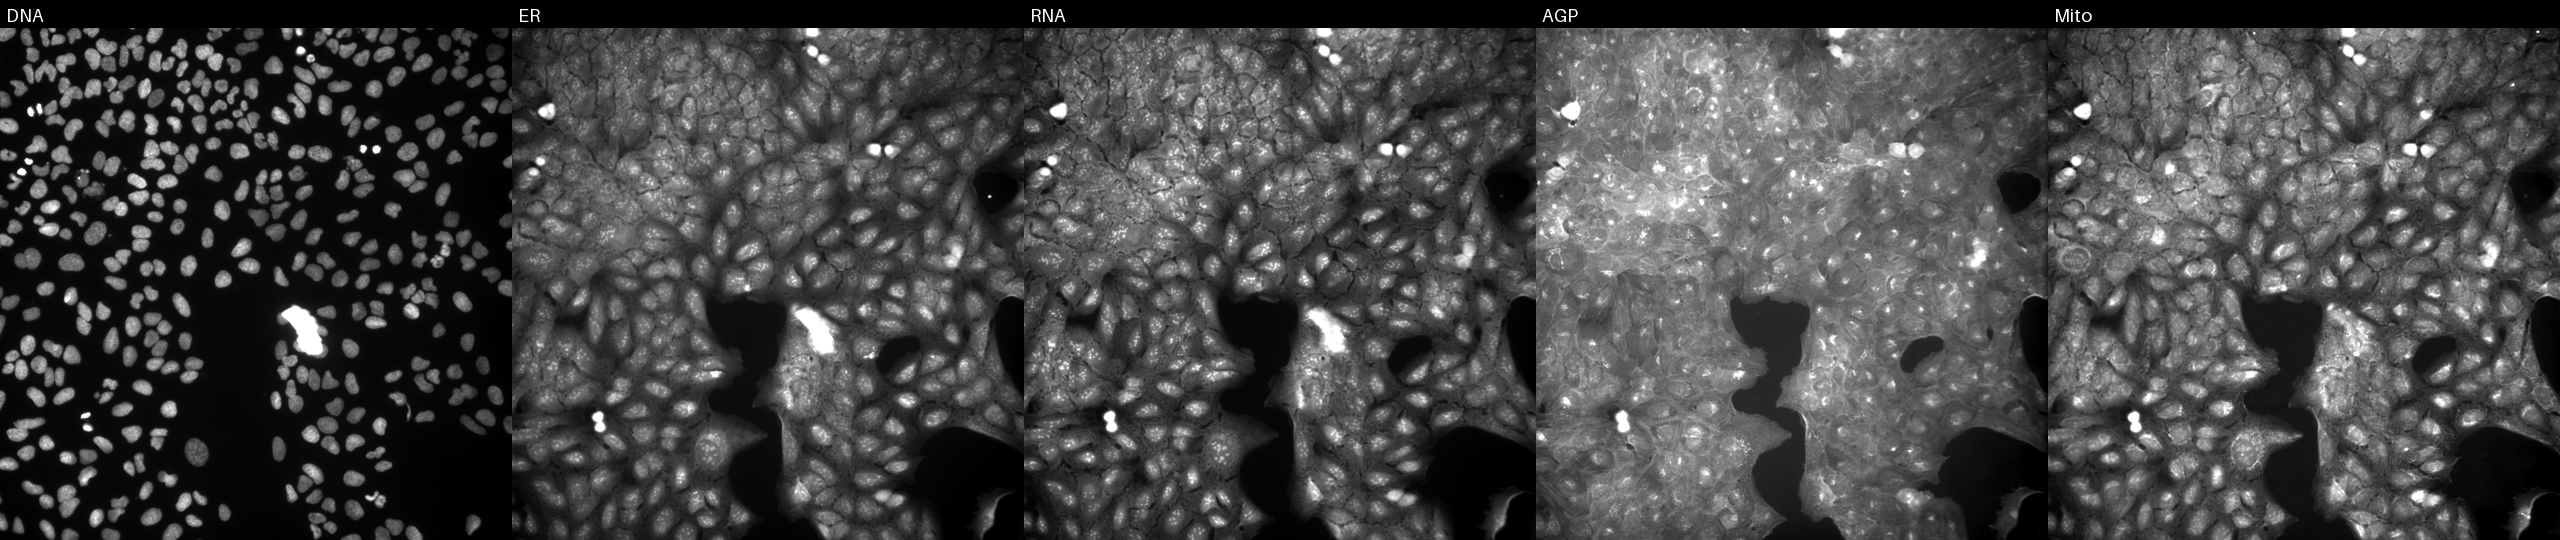
This image strip shows the five Cell Painting channels for a single field of U2OS cells treated with a small-molecule compound [SMILES: O=C1c2ccc([N+](=O)[O-])cc2C(=O)N1c1ccc(Cl)cn1]. The five panels, left to right, show DNA (nuclei); ER (endoplasmic reticulum); RNA (nucleoli and cytoplasmic RNA); AGP (actin cytoskeleton, Golgi, and plasma membrane); Mito (mitochondria).